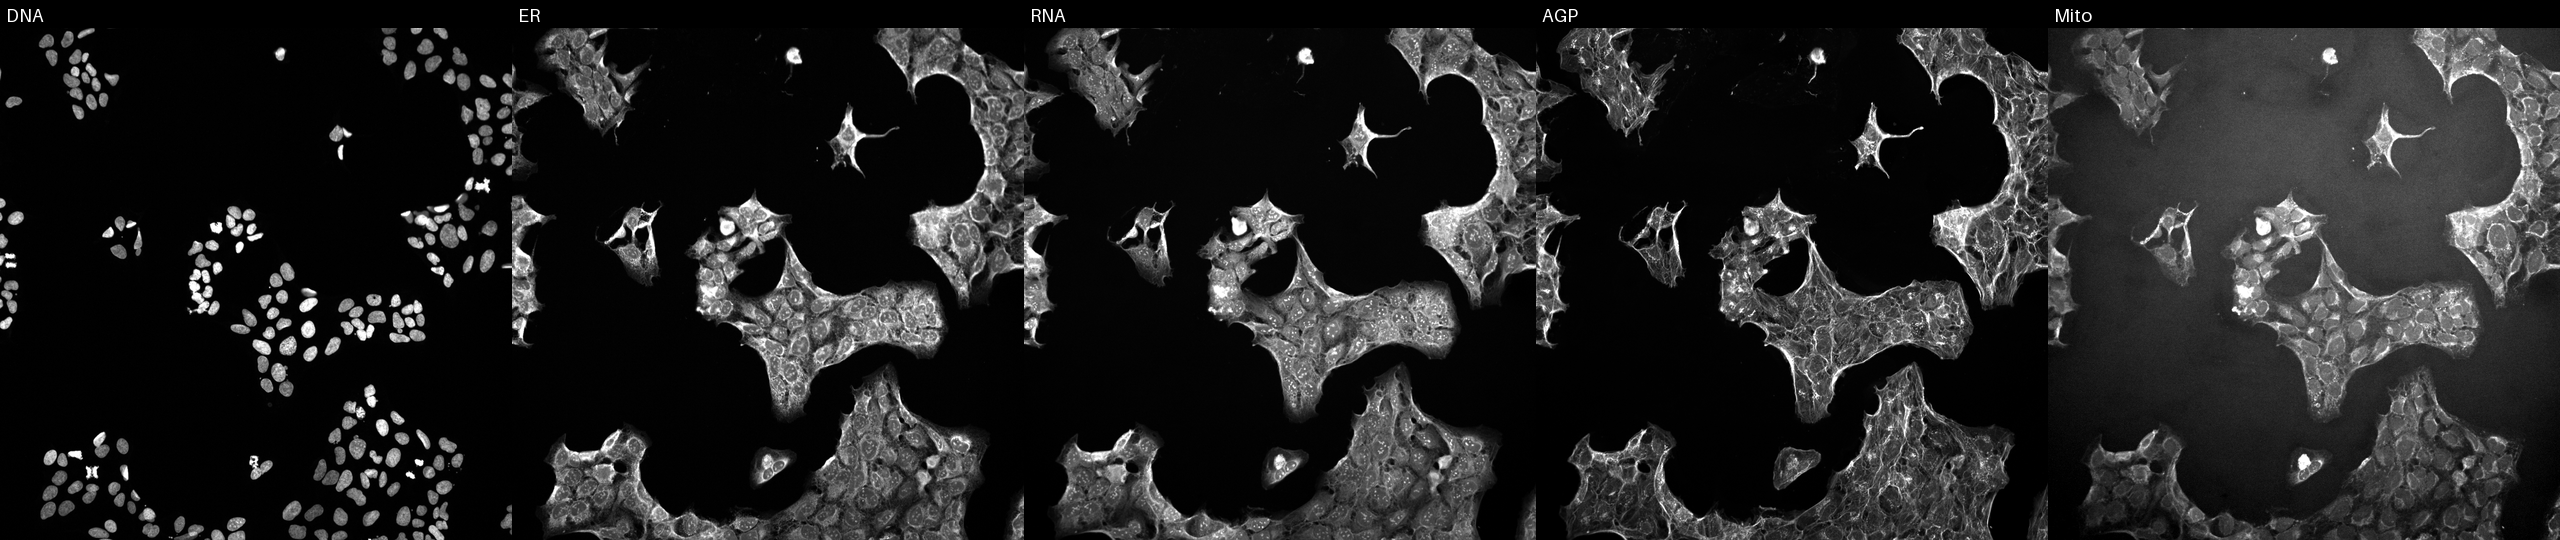
Panels show, left to right, DNA (nuclei); ER (endoplasmic reticulum); RNA (nucleoli and cytoplasmic RNA); AGP (actin cytoskeleton, Golgi, and plasma membrane); Mito (mitochondria). U2OS osteosarcoma cells treated with LY2109761 (positive-control compound) (JUMP id JCP2022_035095). Cell Painting assay, JUMP-CP dataset. Source 10, plate Dest210531-152324, well M01.